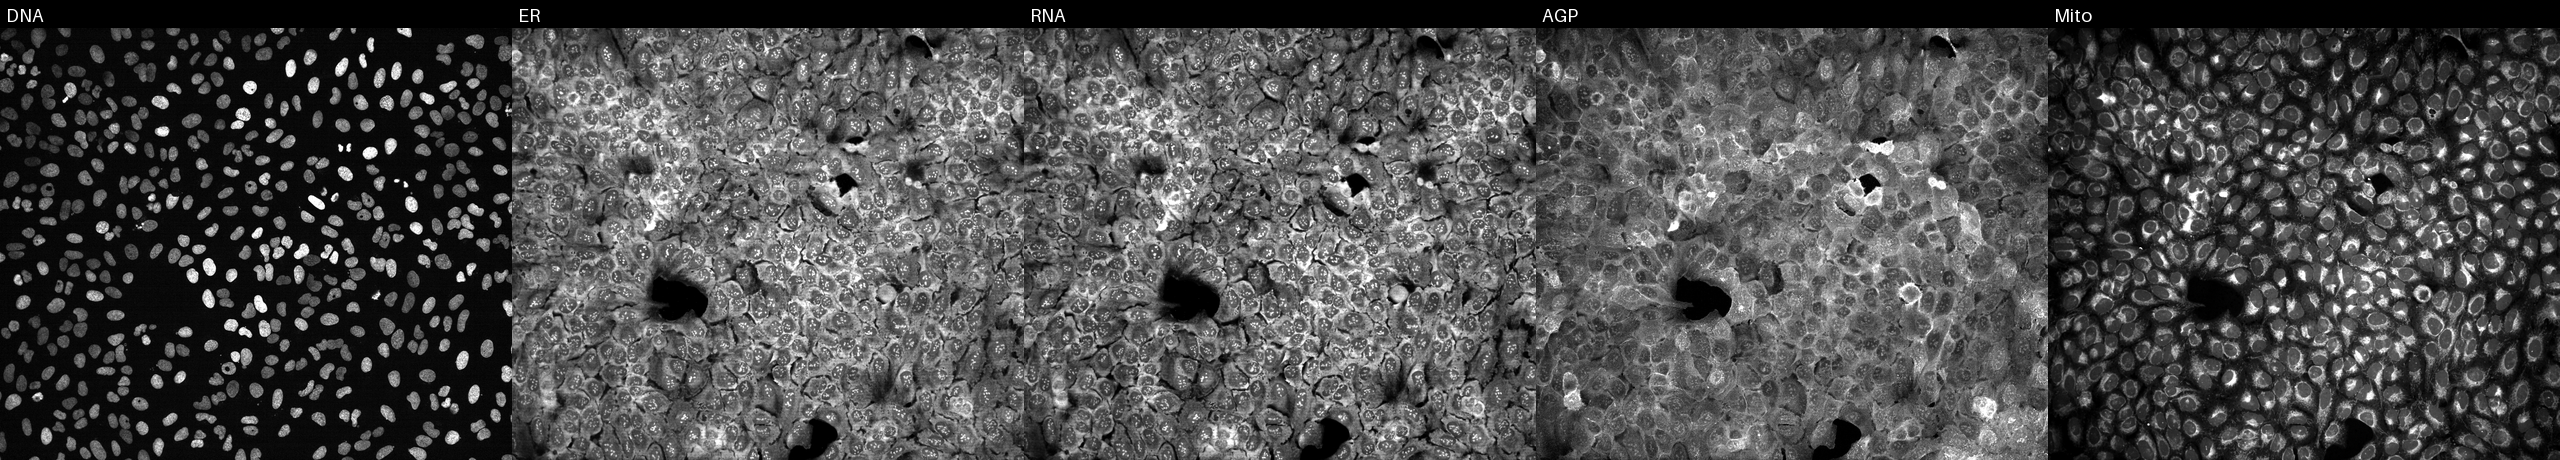
Five-channel Cell Painting image of U2OS cells with TUBD1 knocked out by CRISPR (JUMP id JCP2022_807398). Channels (left→right): DNA, ER, RNA, AGP, and Mito.